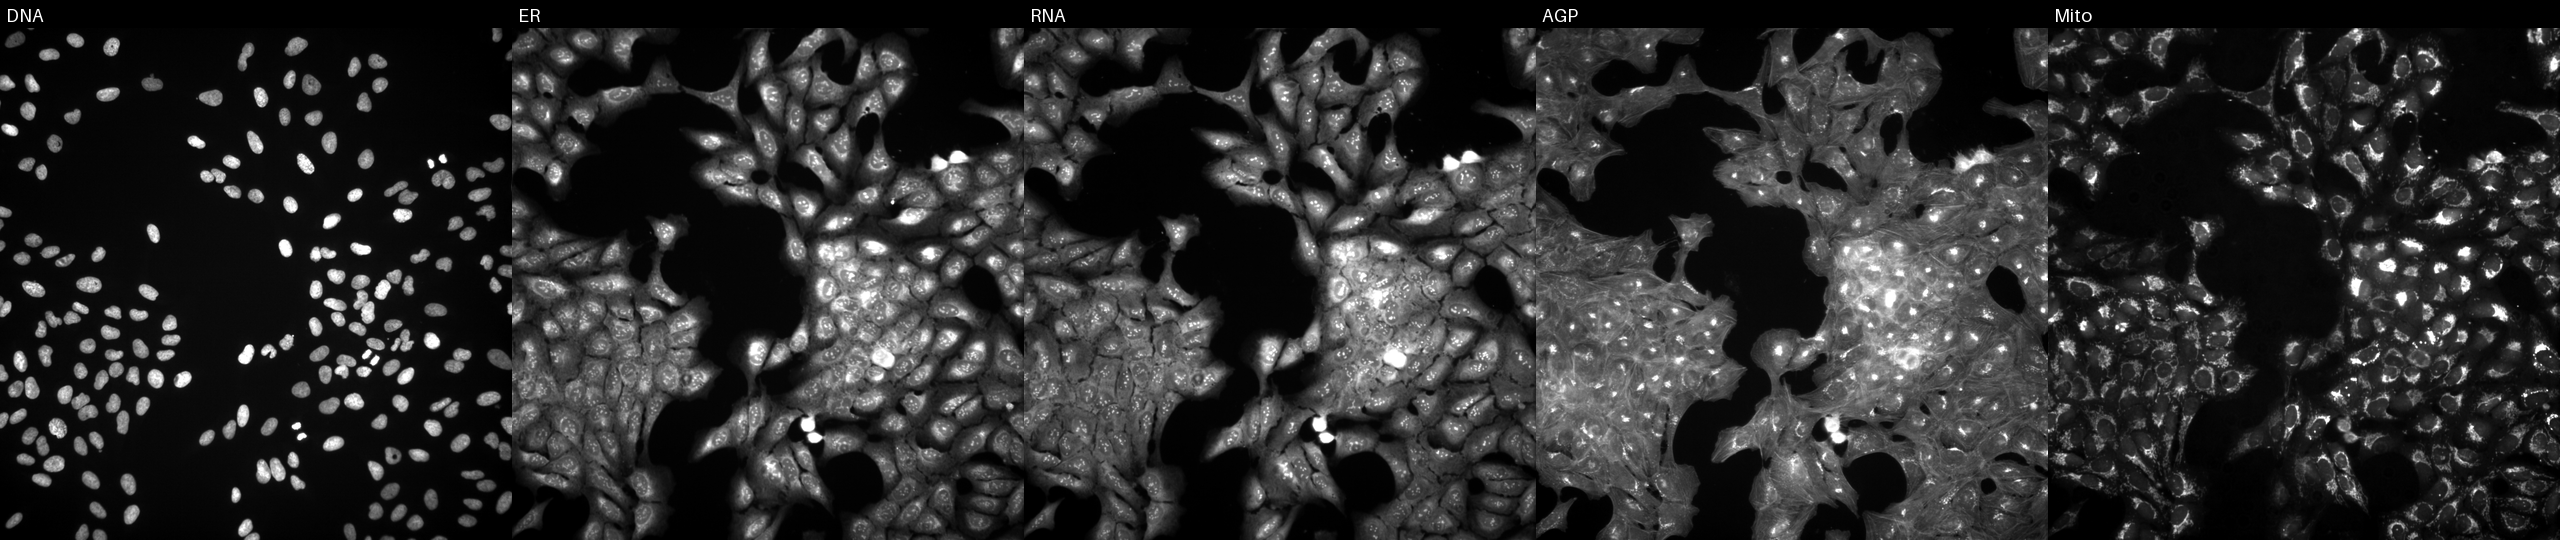
Five-channel Cell Painting image of U2OS cells perturbed with a small-molecule compound. The five panels, left to right, show DNA, ER, RNA, AGP, and Mito. Source 3, plate JCPQC052, well M08.